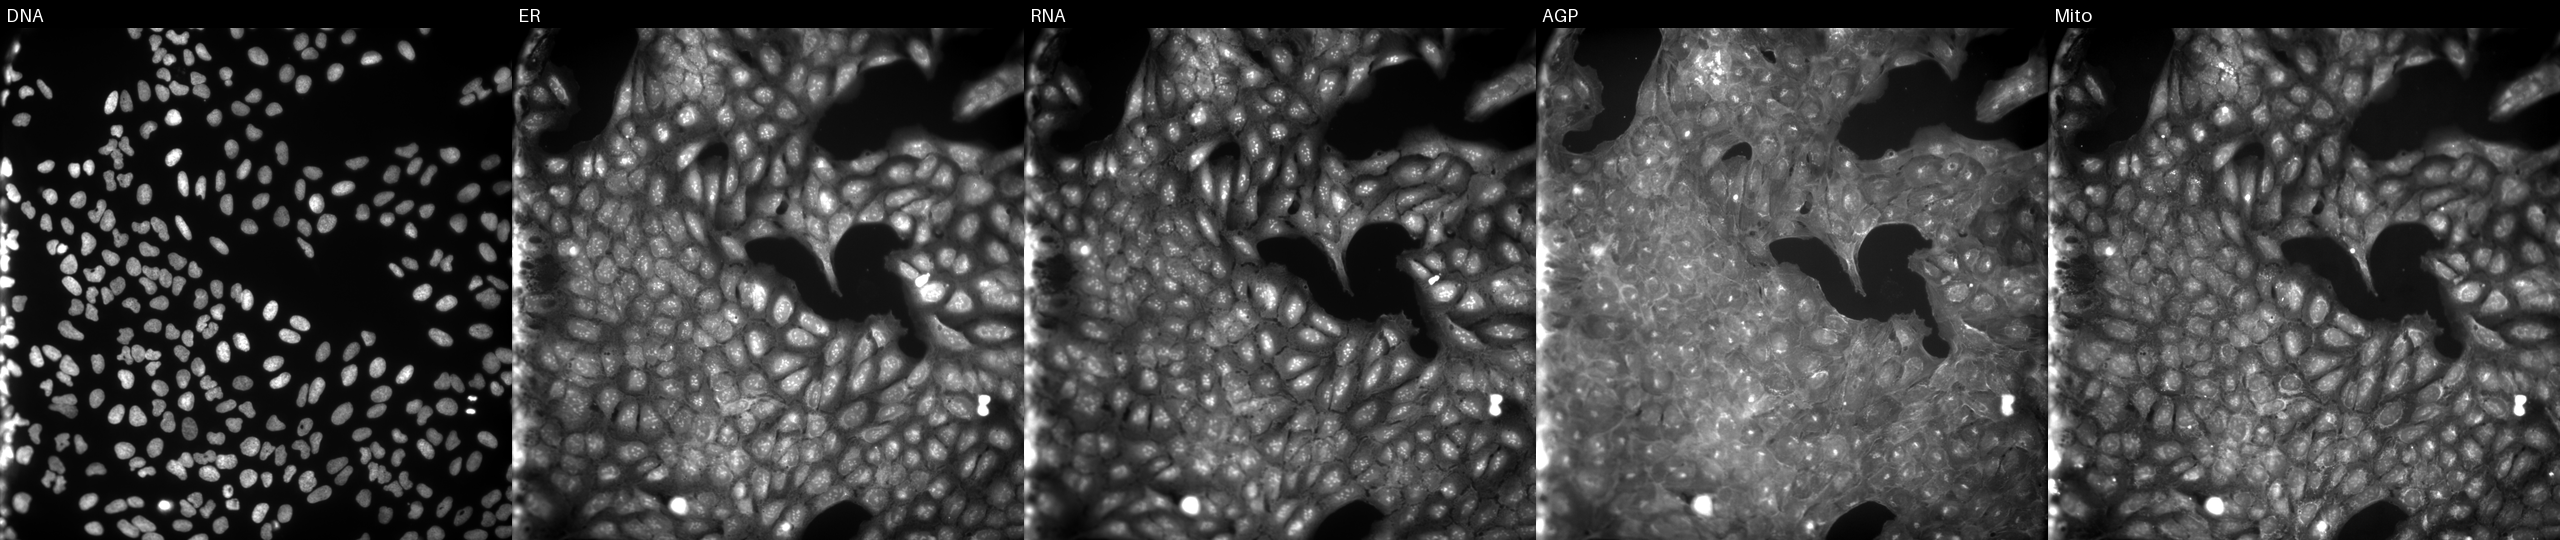
Five-channel Cell Painting image of U2OS cells exposed to a small-molecule compound [SMILES: CC(=O)NS(=O)(=O)c1ccc(NC(=O)CCC(=O)Oc2ccc(C)cc2)cc1]. From left to right: Hoechst 33342, concanavalin A, SYTO 14, phalloidin and WGA, MitoTracker.